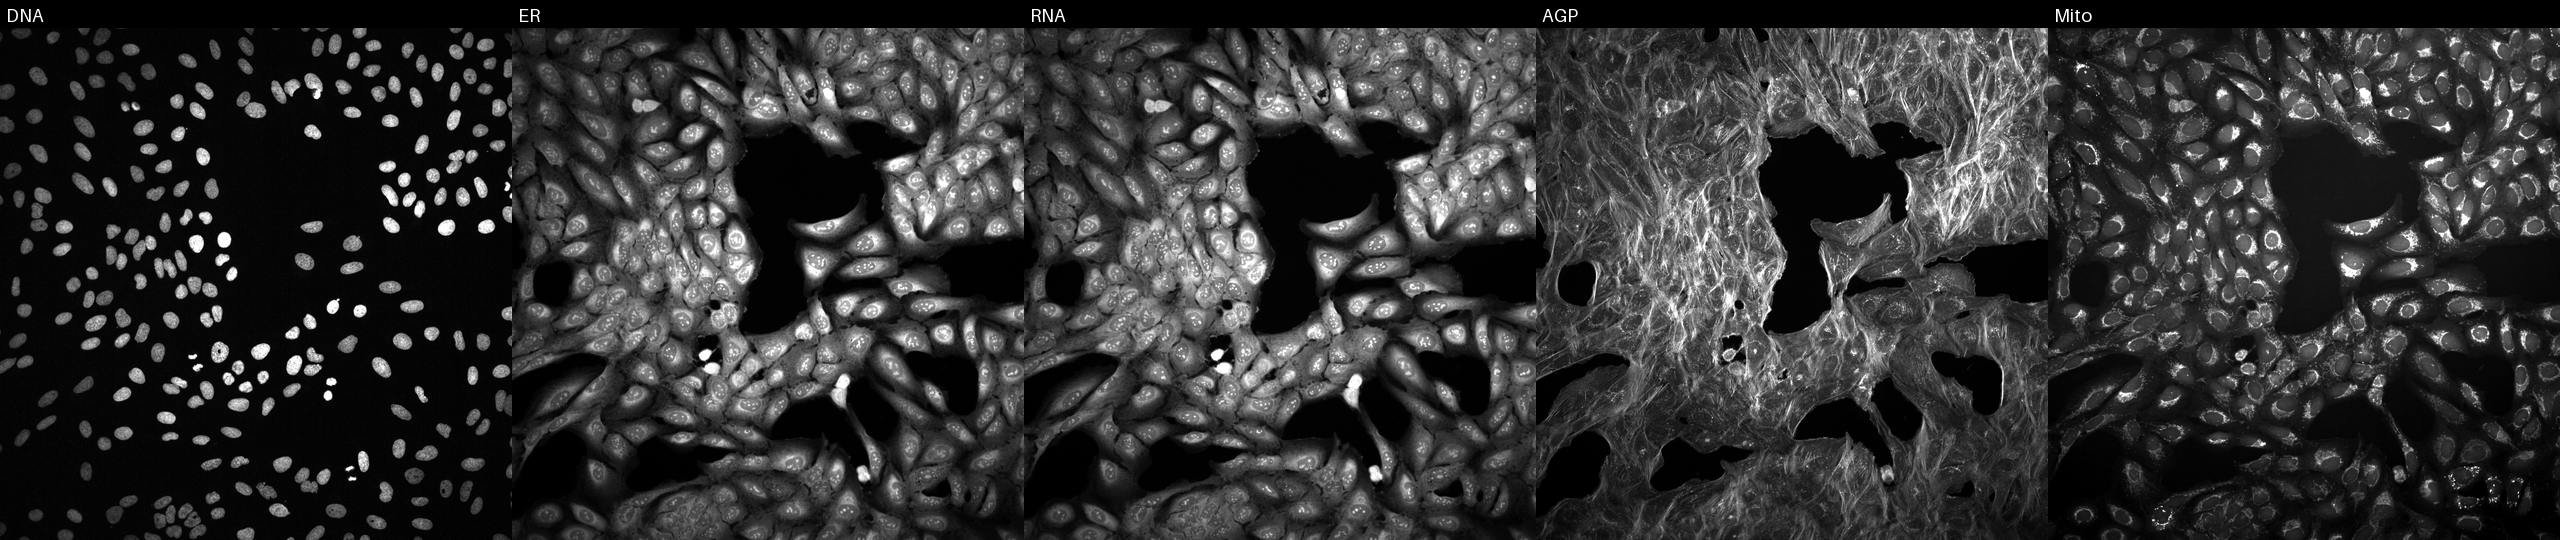
High-content fluorescence microscopy (Cell Painting). Cell line: U2OS. Perturbation: exposed to a small-molecule compound (InChIKey RATZLMXRALDSJW-UHFFFAOYSA-N) (JUMP id JCP2022_077142). The five panels, left to right, show DNA (nuclei); ER (endoplasmic reticulum); RNA (nucleoli and cytoplasmic RNA); AGP (actin cytoskeleton, Golgi, and plasma membrane); Mito (mitochondria).